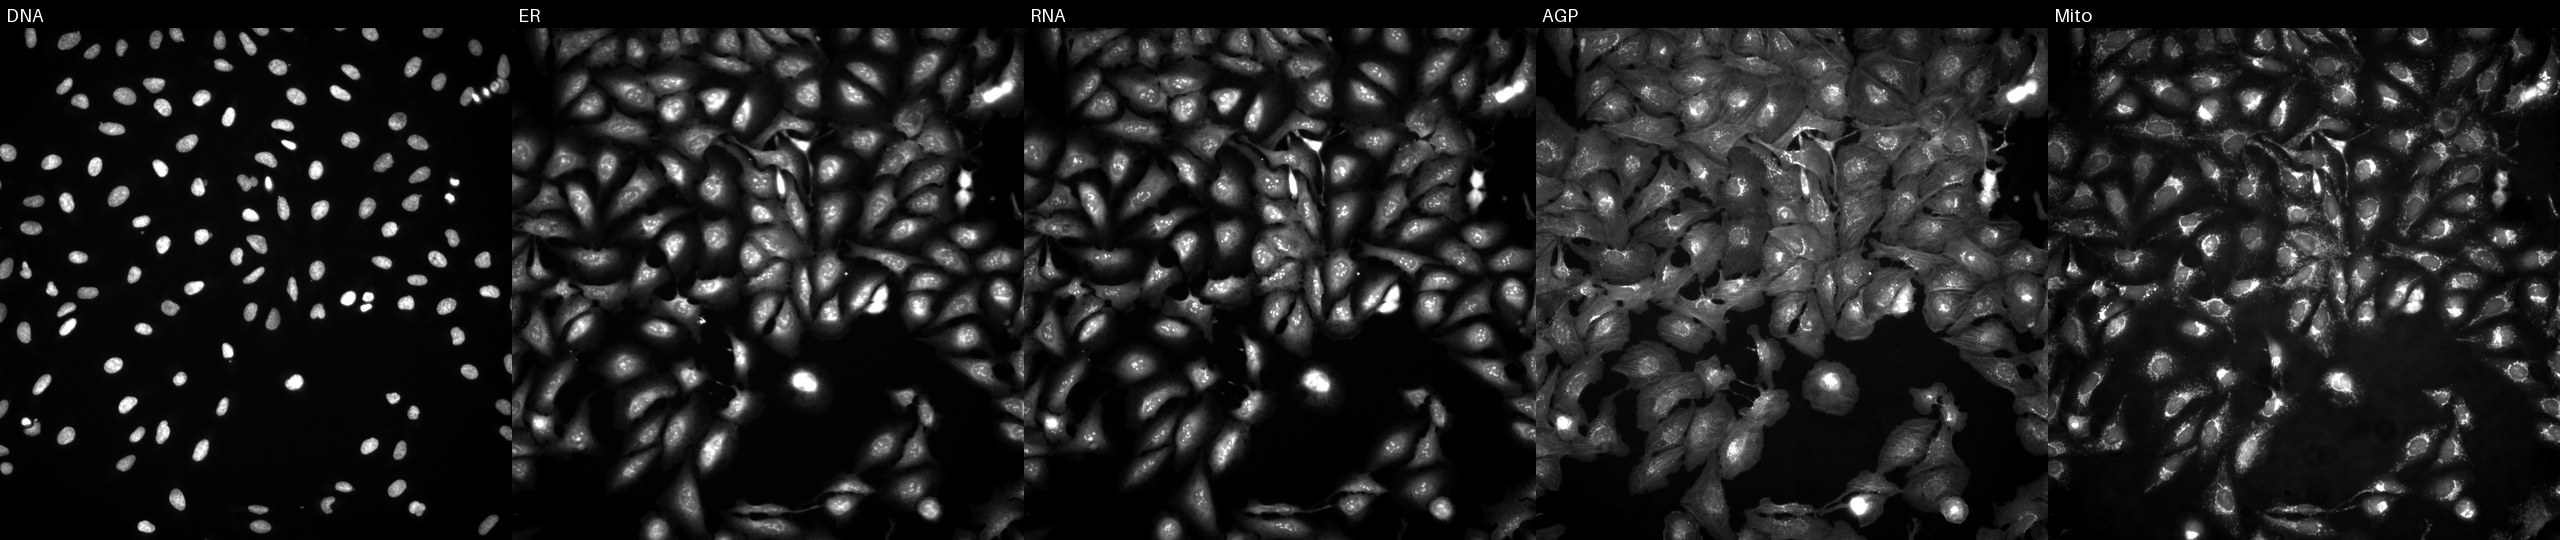
U2OS cells, Cell Painting assay, with FRK overexpressed (ORF). Channels (left→right): DNA, ER, RNA, AGP, and Mito. Each panel is percentile-stretched 16-bit fluorescence.